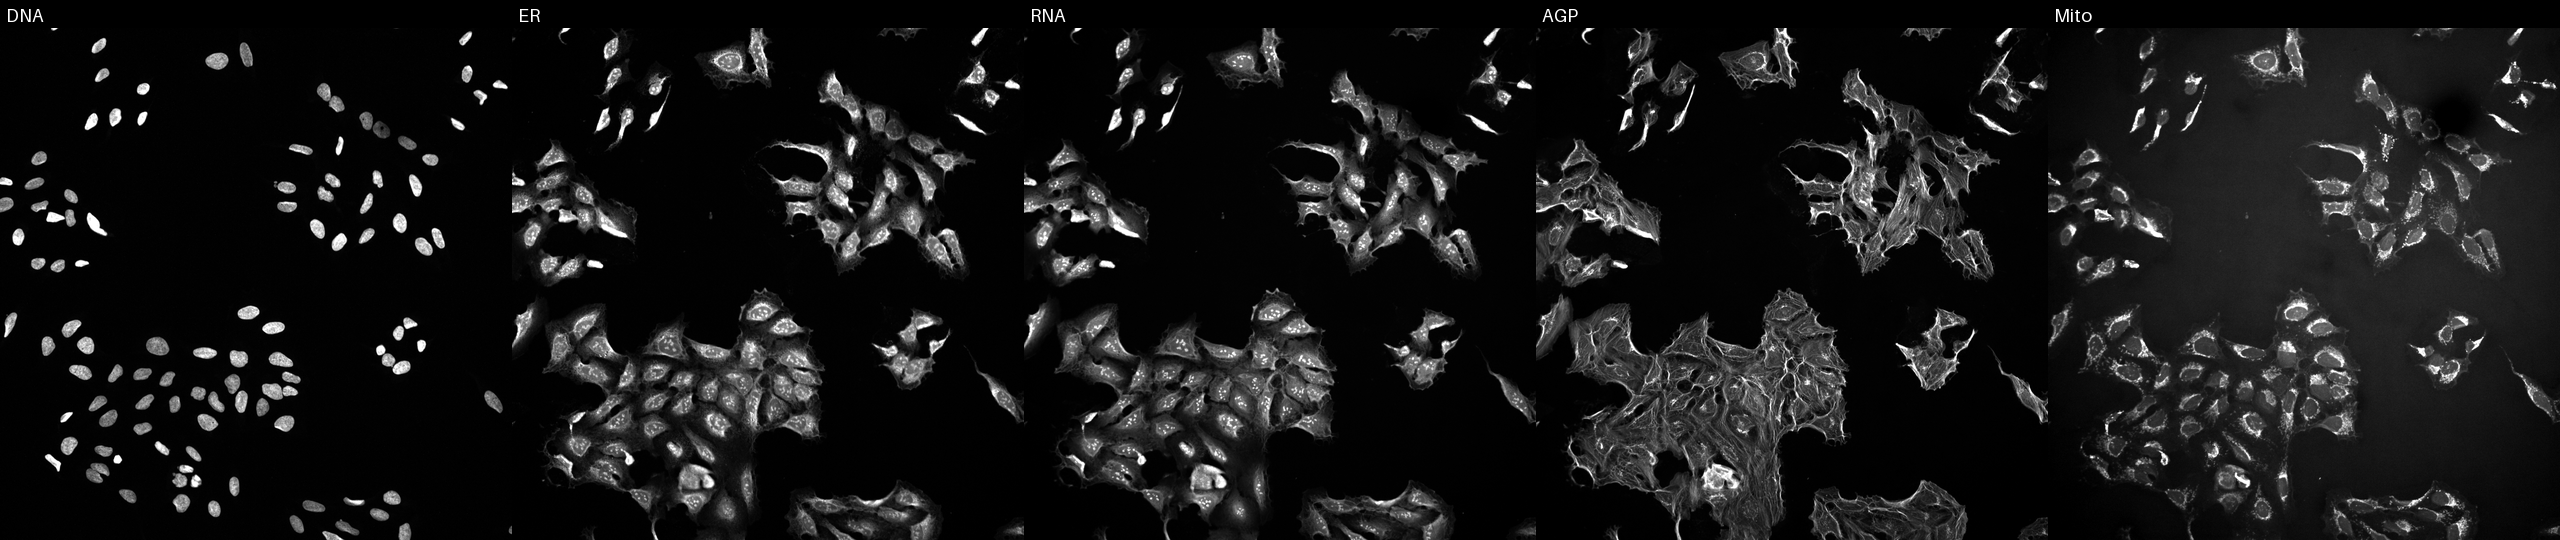
U2OS cells, Cell Painting assay, exposed to a small-molecule compound (InChIKey ZZZRUAITSXLWBH-UHFFFAOYSA-N) (JUMP id JCP2022_116749). The five panels, left to right, show DNA, ER, RNA, AGP, and Mito. Each panel is percentile-stretched 16-bit fluorescence.